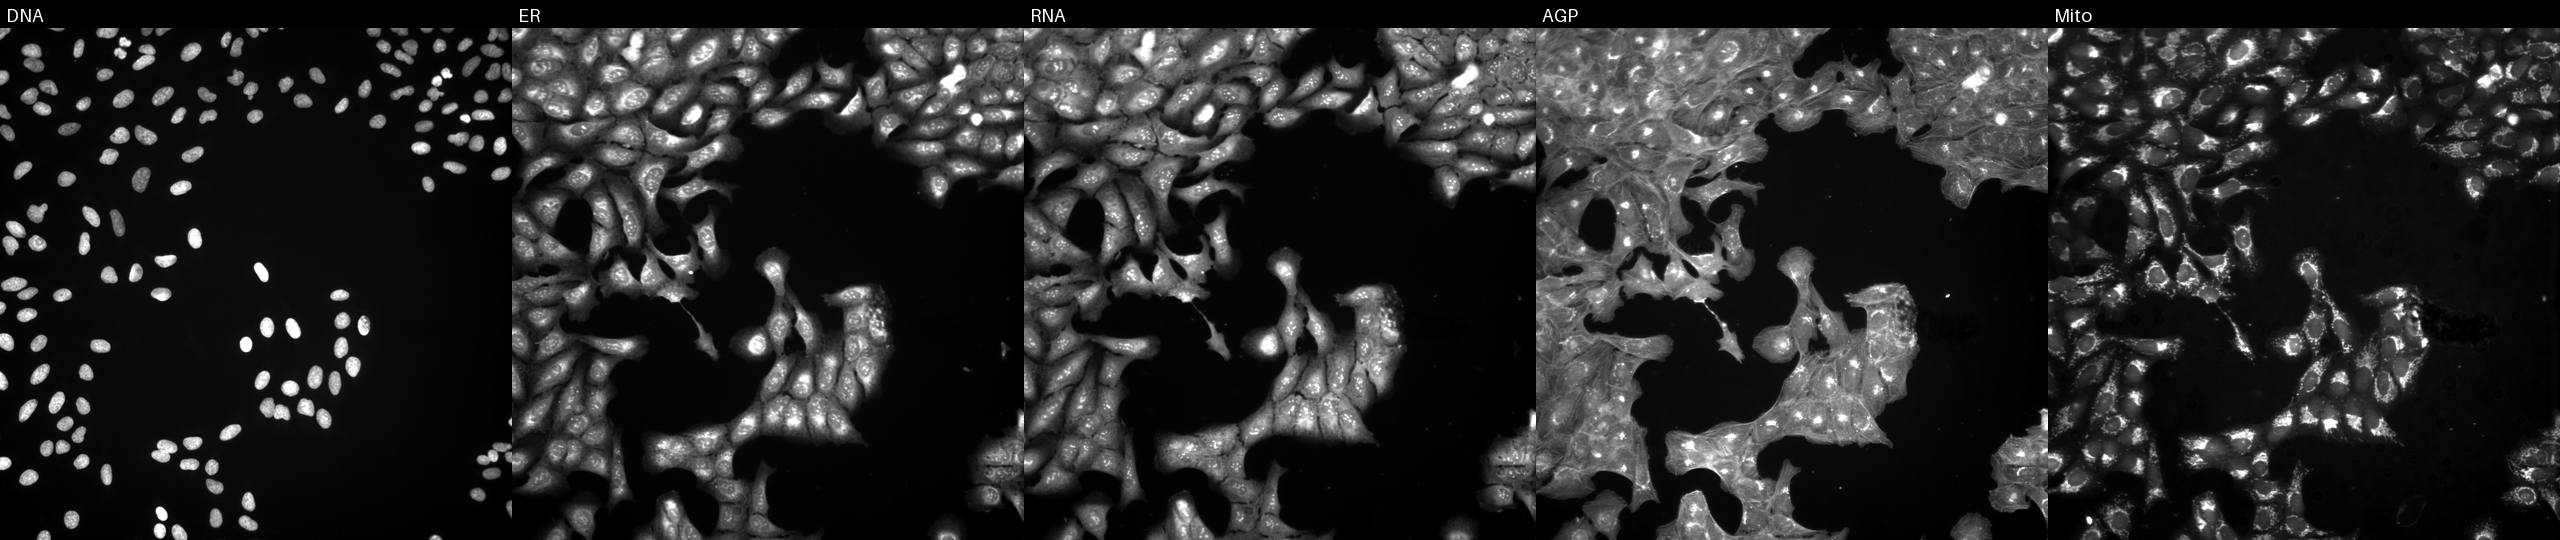
High-content fluorescence microscopy (Cell Painting). Cell line: U2OS. Perturbation: exposed to DMSO alone as a negative control. The five panels, left to right, show Hoechst 33342, concanavalin A, SYTO 14, phalloidin and WGA, MitoTracker.